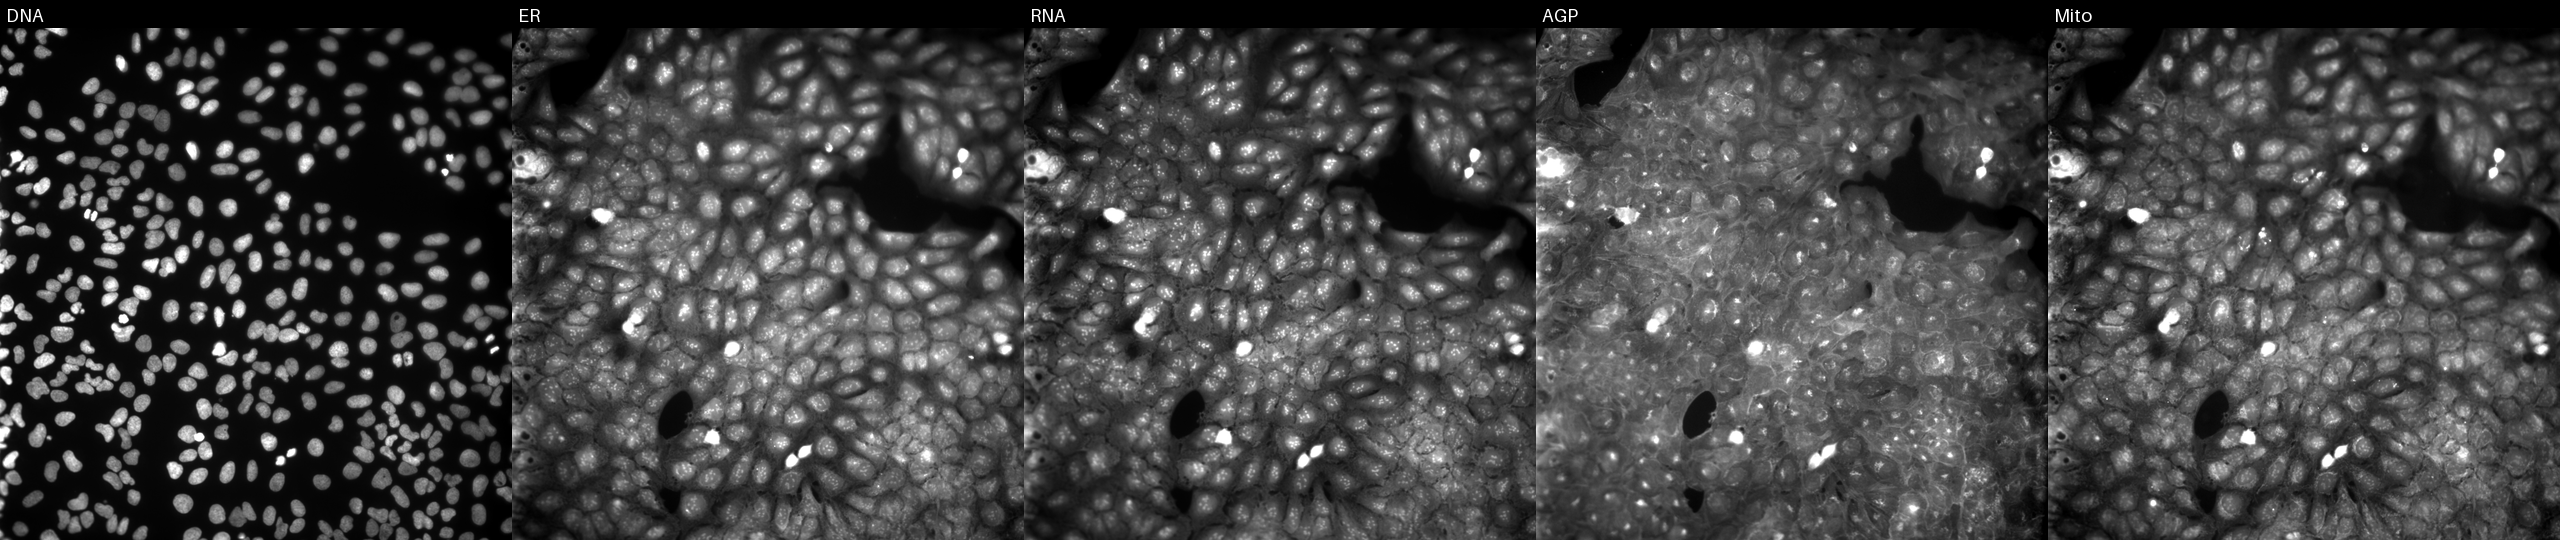
High-content fluorescence microscopy (Cell Painting). Cell line: U2OS. Perturbation: treated with a small-molecule compound (InChIKey STKRHDHWGOTREV-UHFFFAOYSA-N). Channels (left→right): DNA (nuclei); ER (endoplasmic reticulum); RNA (nucleoli and cytoplasmic RNA); AGP (actin cytoskeleton, Golgi, and plasma membrane); Mito (mitochondria). Source 9, plate GR00003381, well AB07.